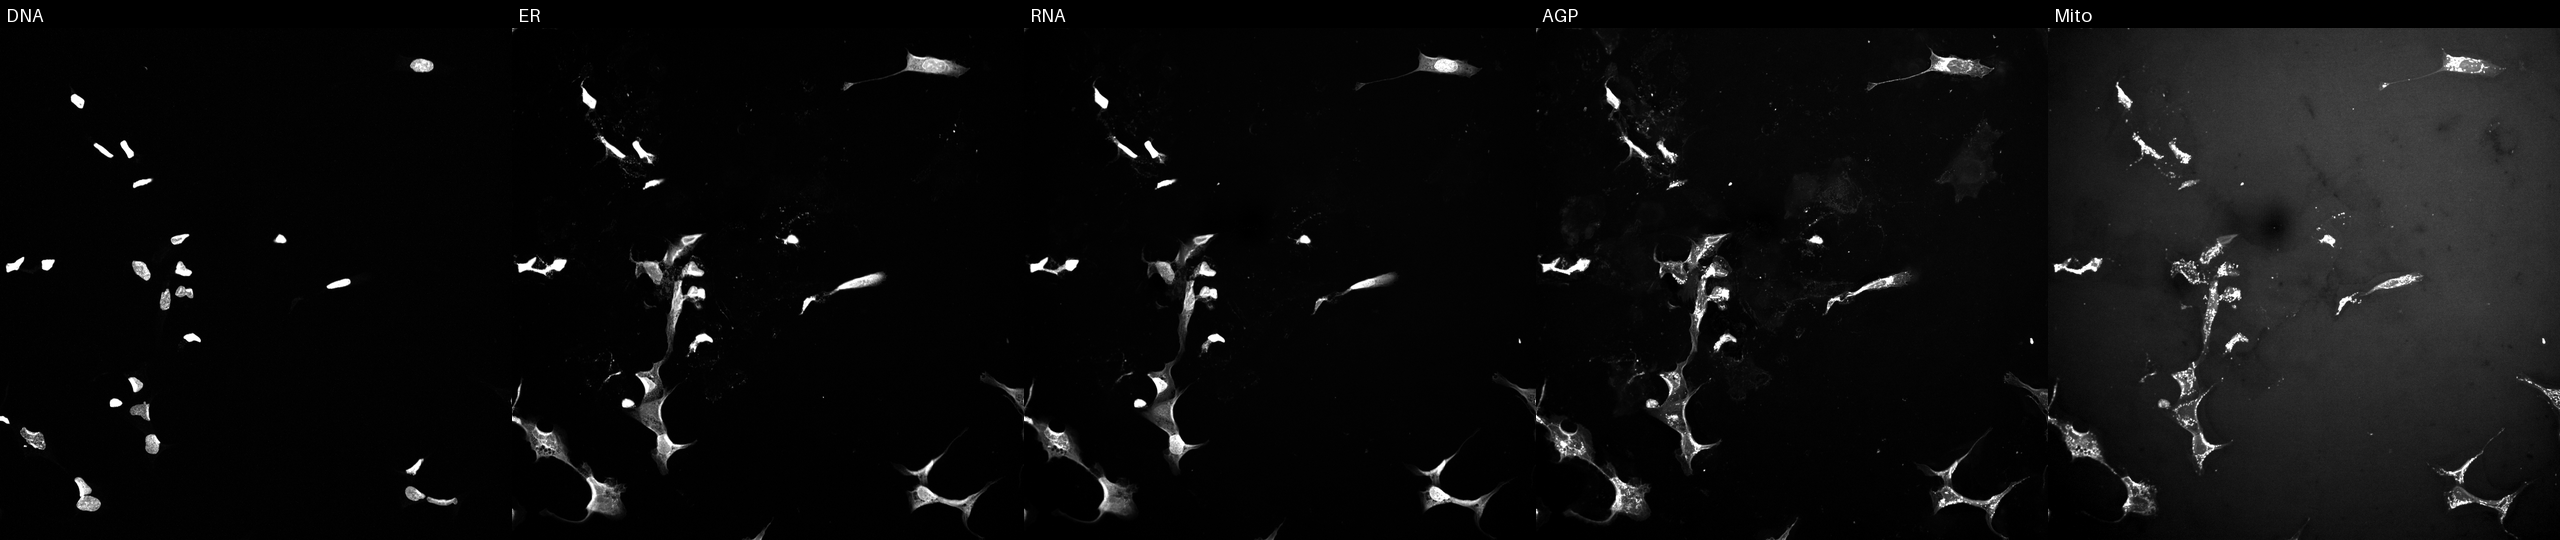
JUMP Cell Painting — TARGET2 plate. U2OS cells exposed to a small-molecule compound (InChIKey XLSYZSRXVVCHLS-UHFFFAOYSA-N) (JUMP id JCP2022_104437). Panels show, left to right, Hoechst 33342, concanavalin A, SYTO 14, phalloidin and WGA, MitoTracker. Source 10, plate Dest210803-153958, well H11.